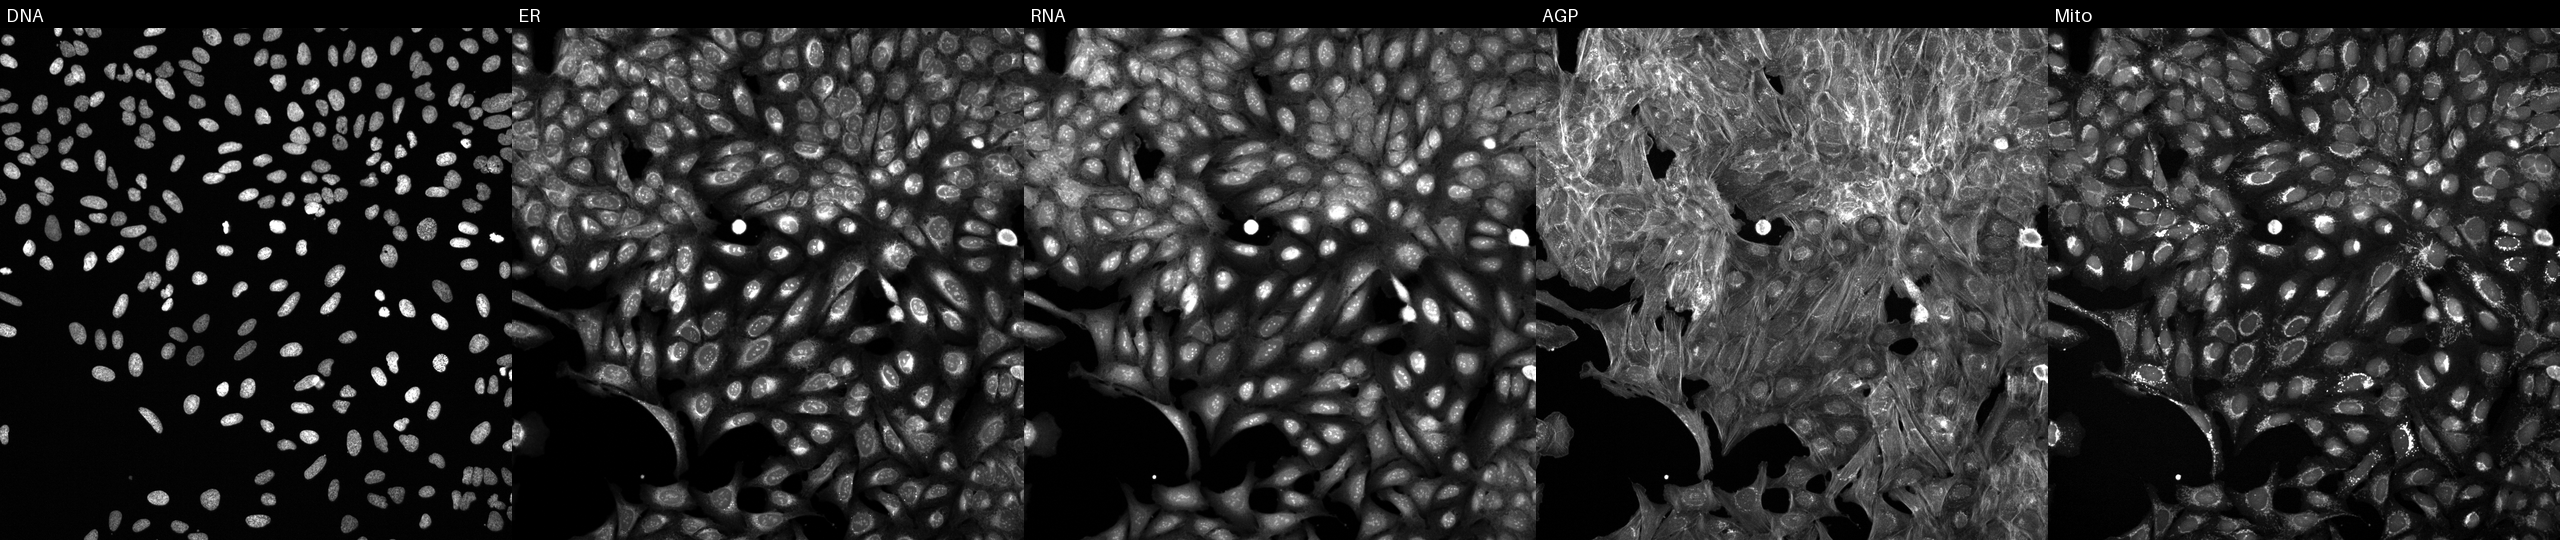
From left to right: Hoechst 33342, concanavalin A, SYTO 14, phalloidin and WGA, MitoTracker. U2OS osteosarcoma cells exposed to a small-molecule compound (InChIKey KSCFJBIXMNOVSH-UHFFFAOYSA-N) (JUMP id JCP2022_046649). Cell Painting assay, JUMP-CP dataset.